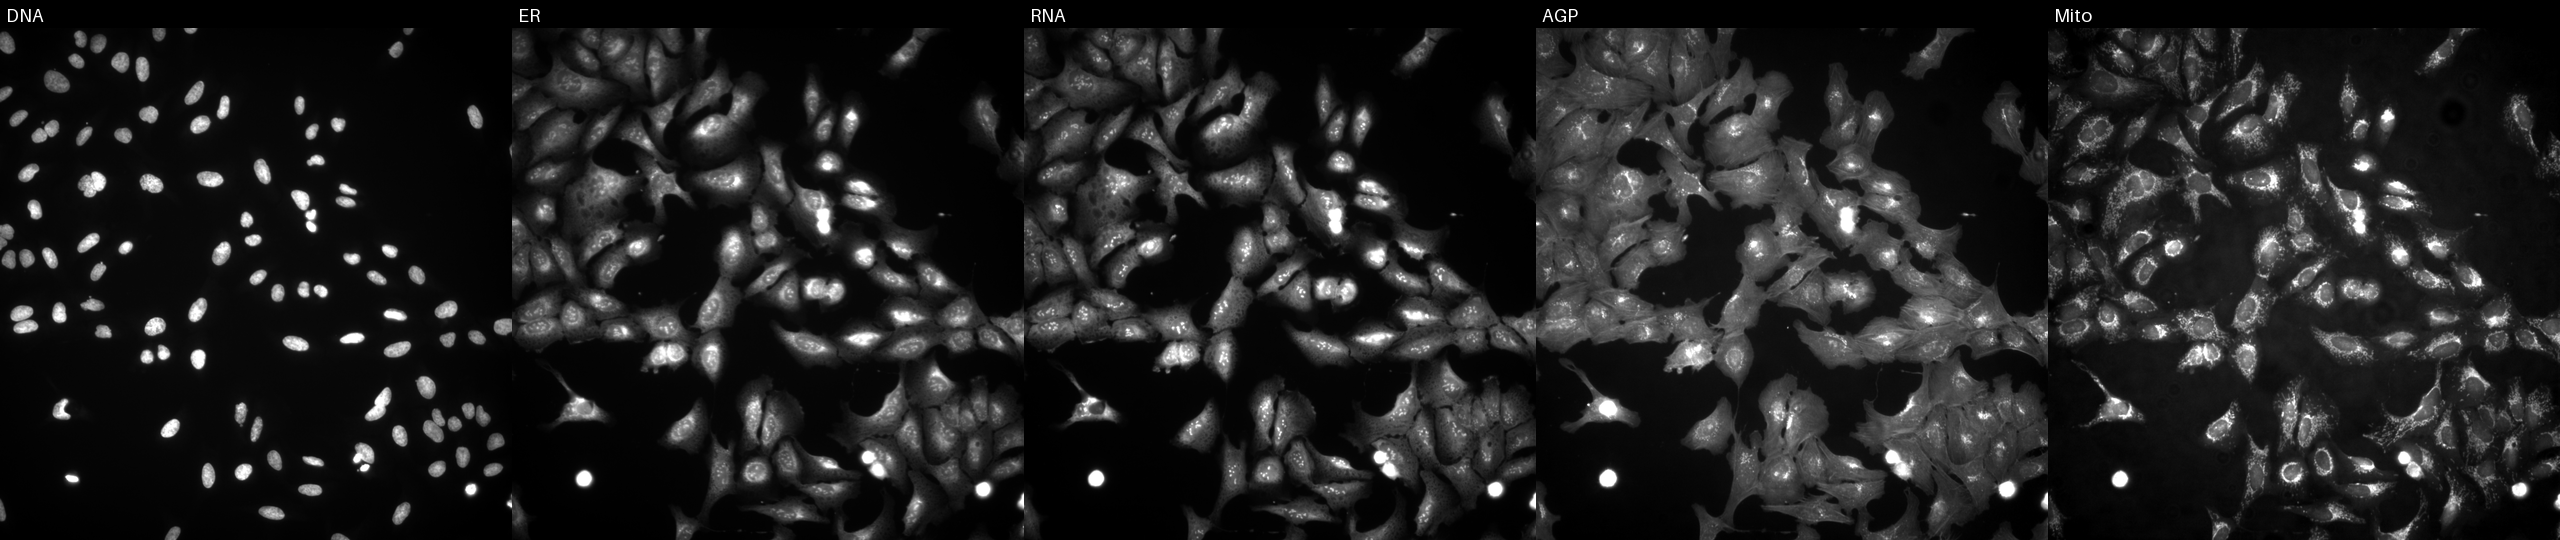
This image strip shows the five Cell Painting channels for a single field of U2OS cells with RAD23A overexpressed (ORF) (JUMP id JCP2022_901282). Panels show, left to right, Hoechst 33342, concanavalin A, SYTO 14, phalloidin and WGA, MitoTracker.